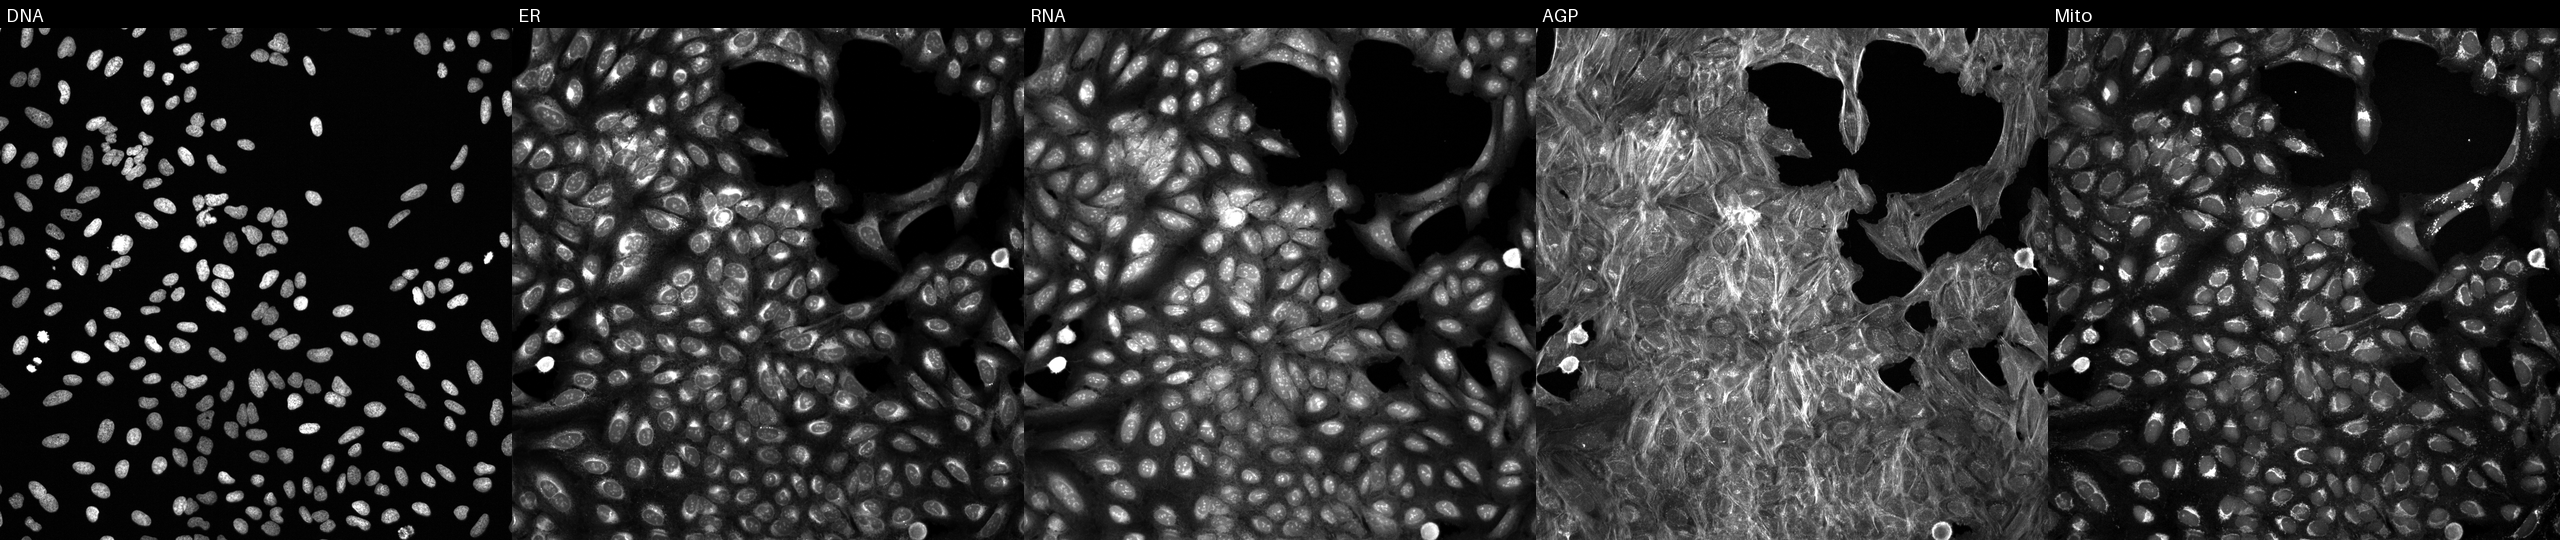
JUMP Cell Painting — TARGET2 plate. U2OS cells treated with DMSO vehicle only (negative control) (JUMP id JCP2022_033924). Panels show, left to right, DNA, ER, RNA, AGP, and Mito.